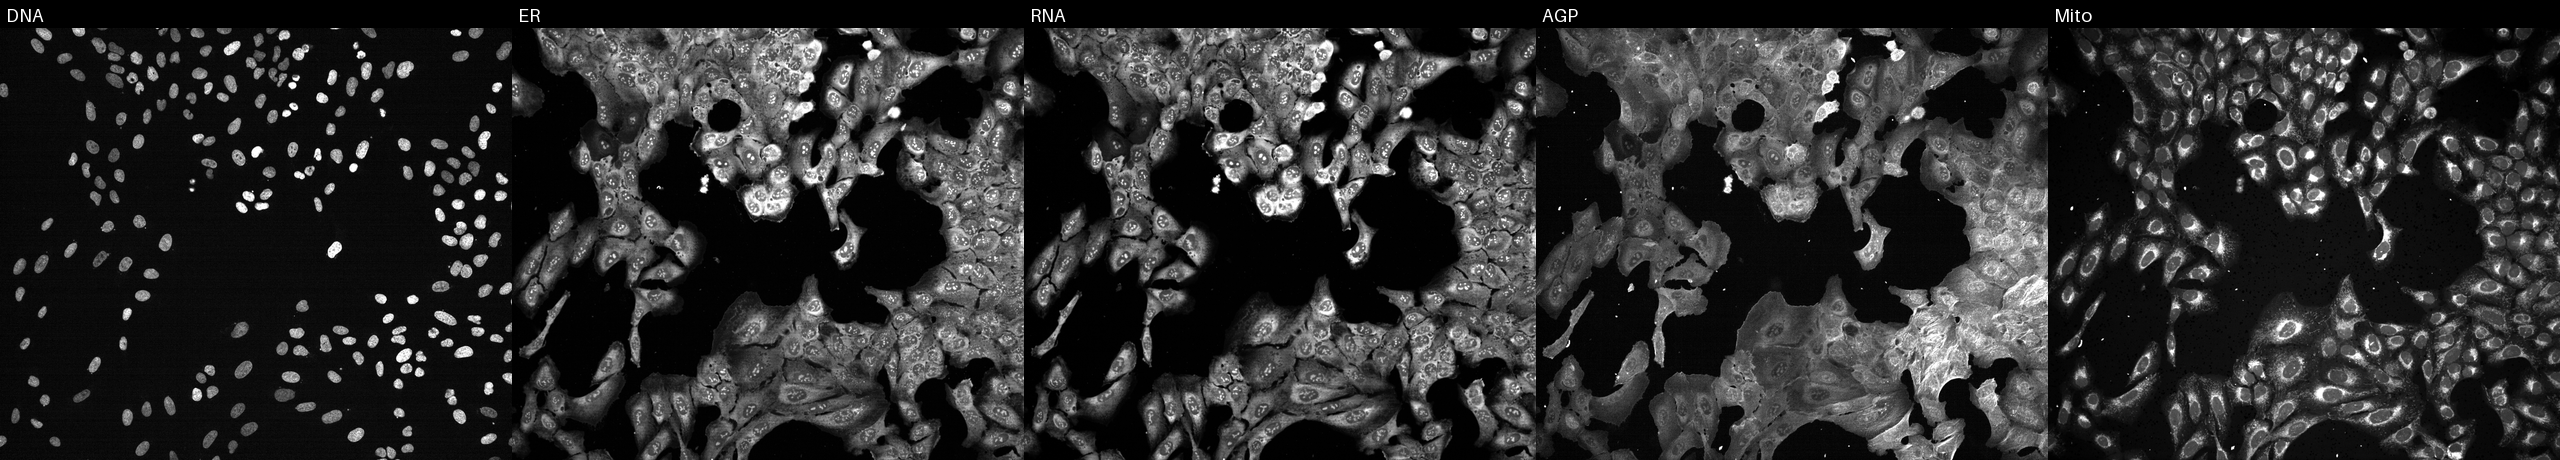
U2OS cells, Cell Painting assay, following CRISPR knockout of ST3GAL4. From left to right: DNA, ER, RNA, AGP, and Mito. Each panel is percentile-stretched 16-bit fluorescence. Source 13, plate CP-CC9-R2-02, well A07.